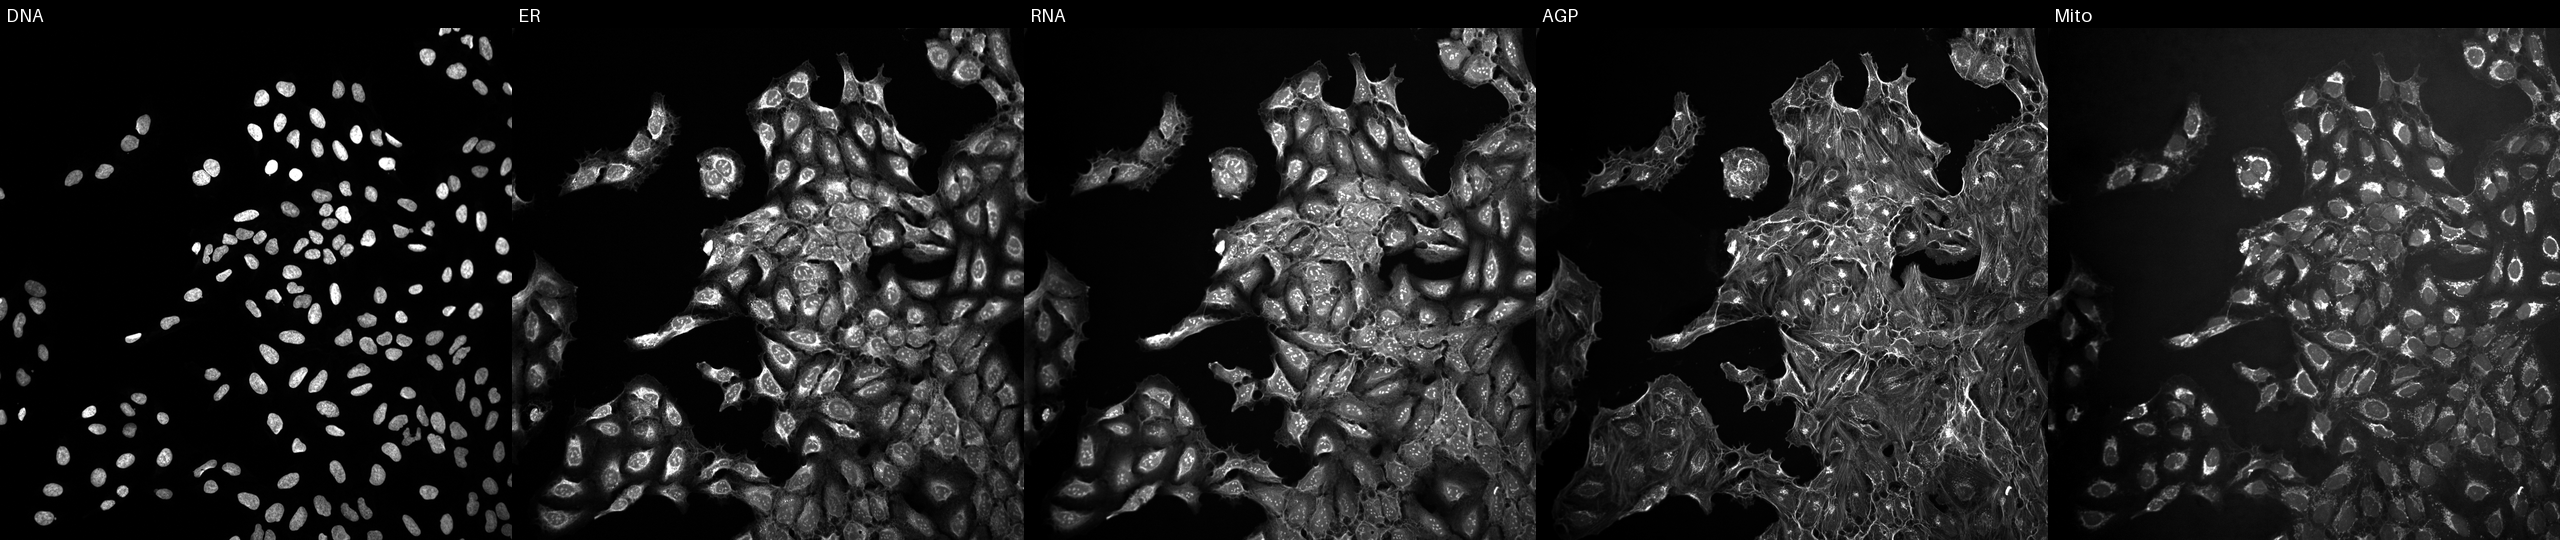
U2OS cells, Cell Painting assay, in an empty control well (no perturbation). Panels show, left to right, Hoechst 33342, concanavalin A, SYTO 14, phalloidin and WGA, MitoTracker. Each panel is percentile-stretched 16-bit fluorescence. Source 10, plate Dest210531-152324, well M21.